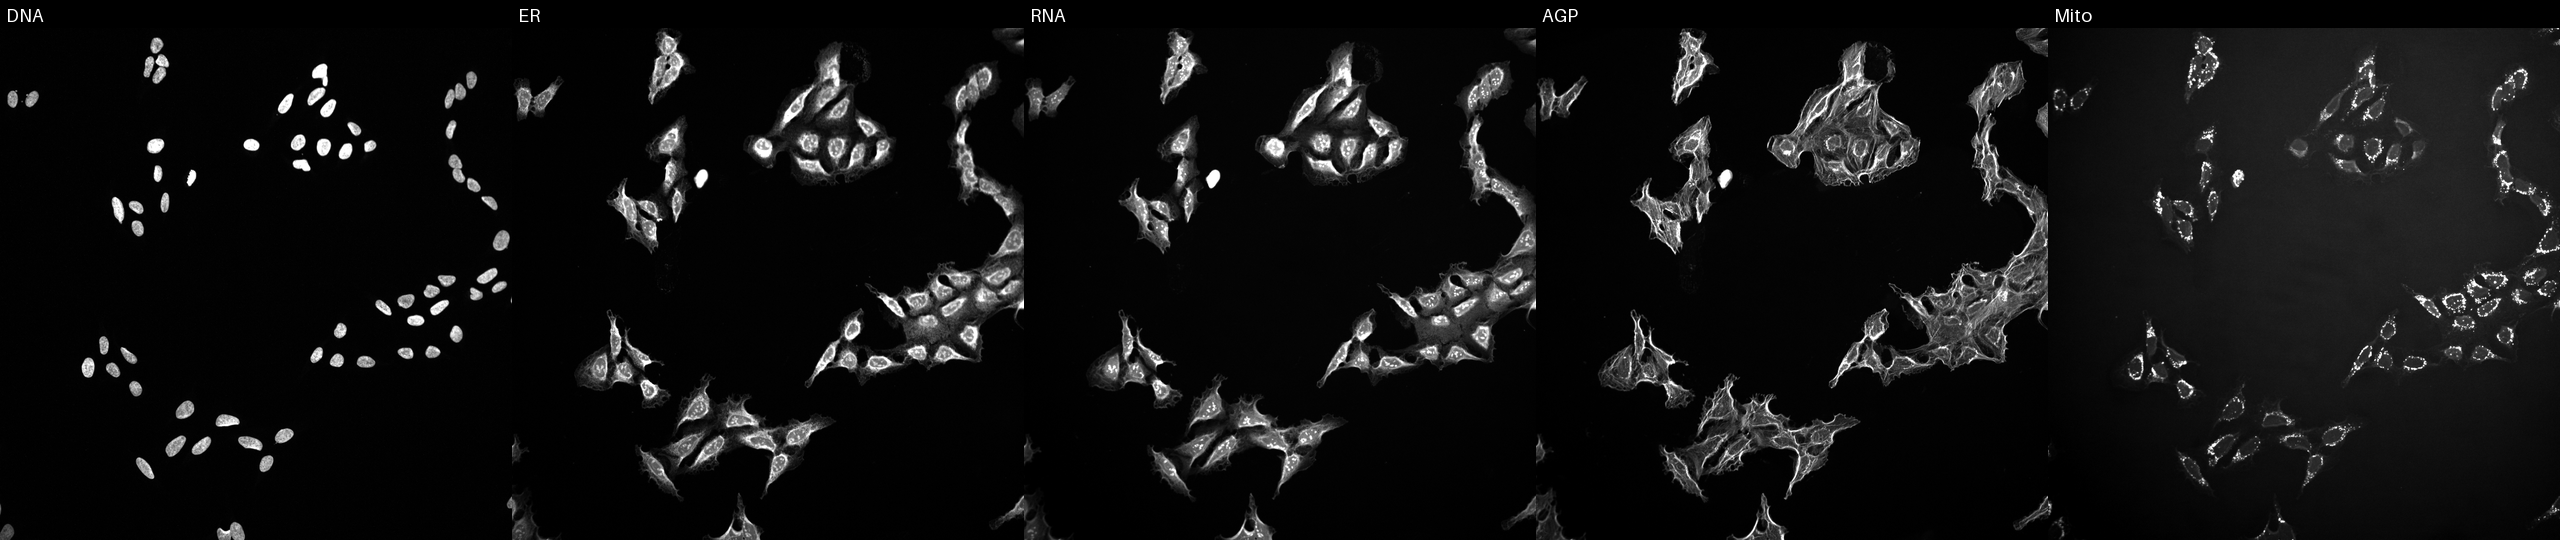
Five-channel Cell Painting image of U2OS cells treated with a small-molecule compound (InChIKey WGZOTBUYUFBEPZ-UHFFFAOYSA-N). From left to right: DNA, ER, RNA, AGP, and Mito.